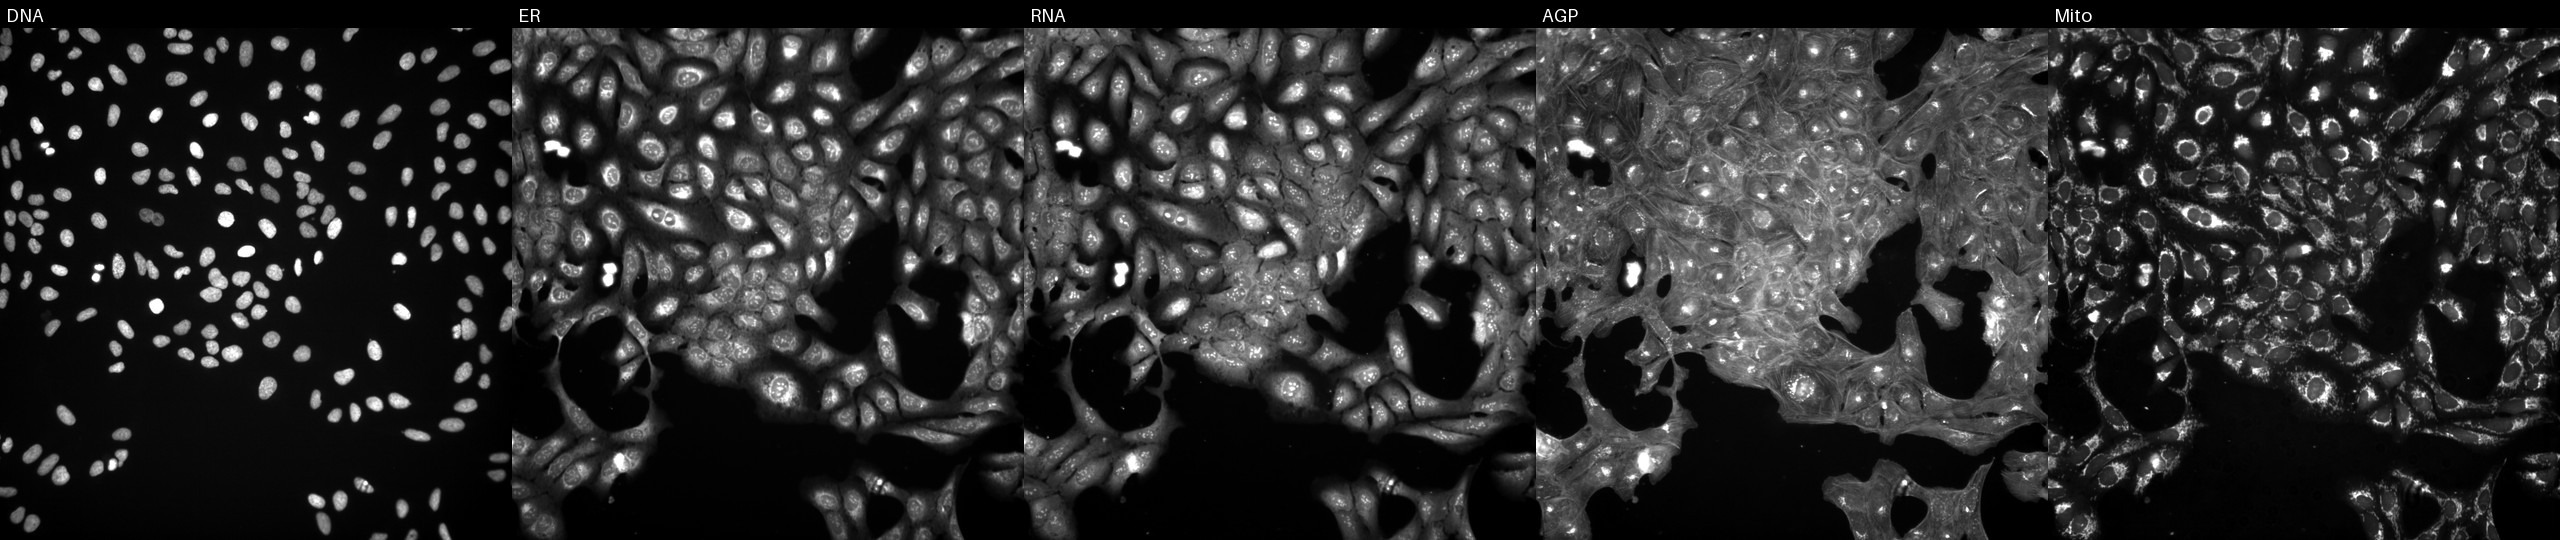
JUMP Cell Painting — COMPOUND plate. U2OS cells exposed to a small-molecule compound (InChIKey BGBGFDLEUDYUPU-UHFFFAOYSA-N). Panels show, left to right, DNA, ER, RNA, AGP, and Mito.